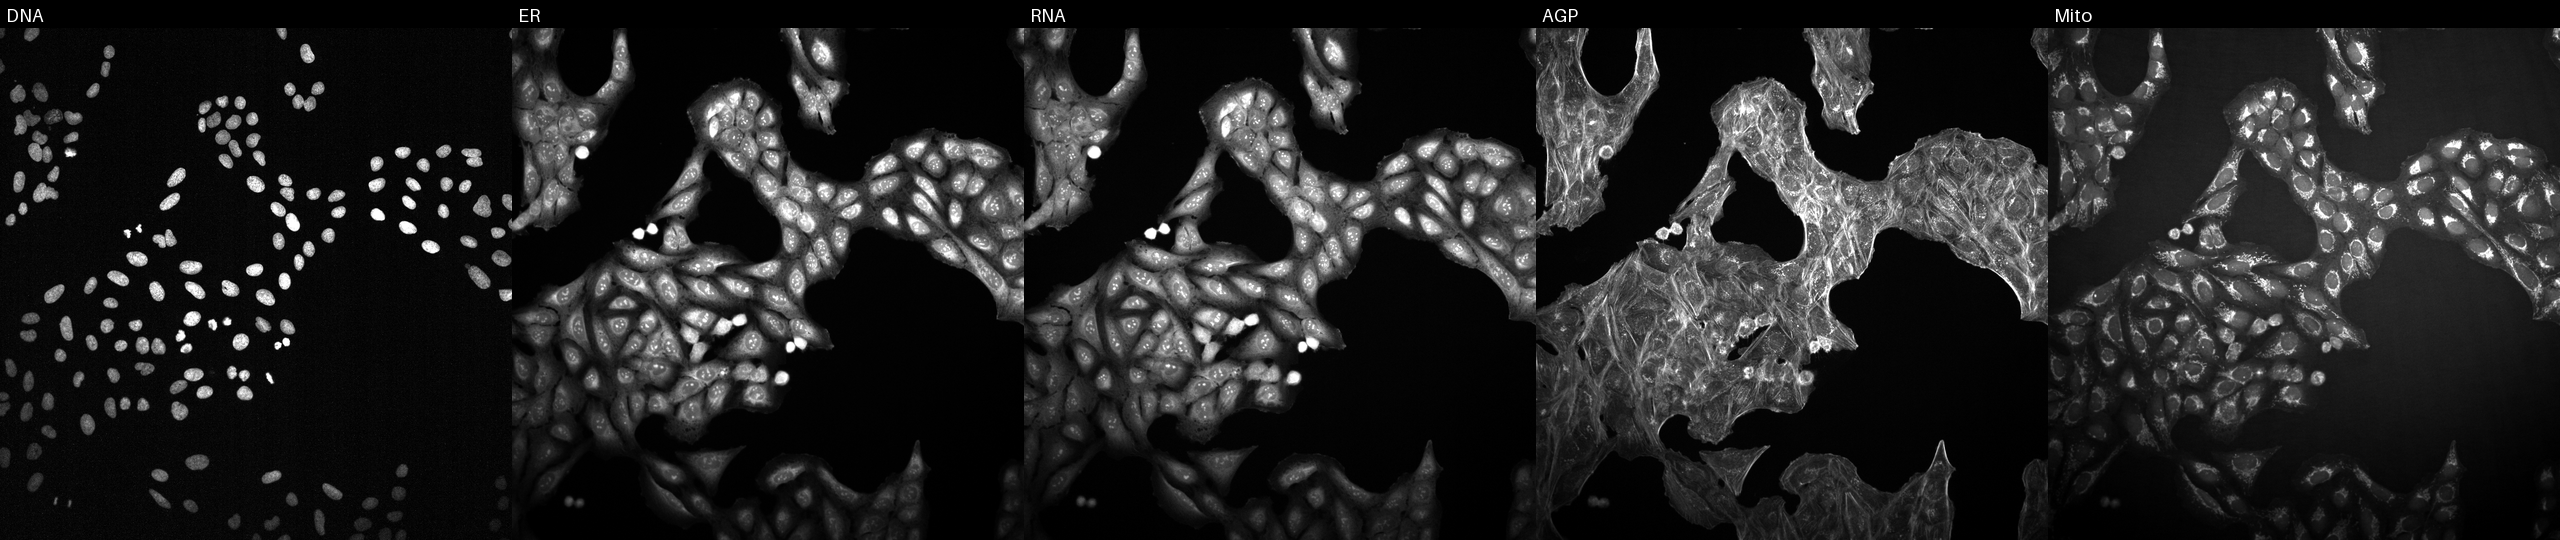
JUMP Cell Painting — TARGET2 plate. U2OS cells exposed to a small-molecule compound (InChIKey WLBUICQBNZXIDJ-UHFFFAOYSA-N) (JUMP id JCP2022_099471). The five panels, left to right, show DNA, ER, RNA, AGP, and Mito.